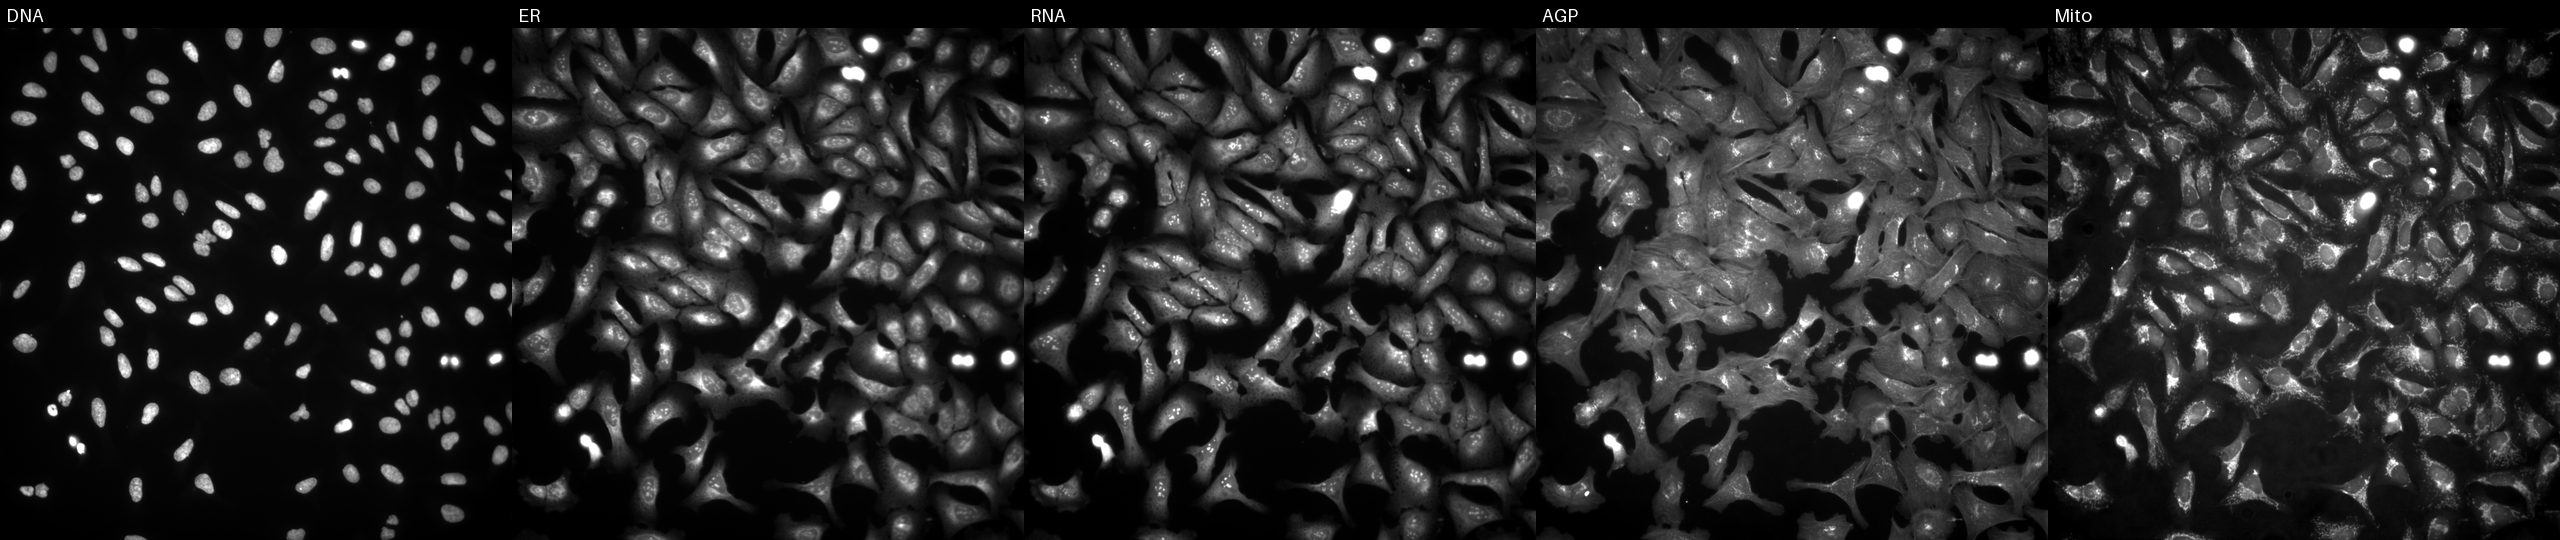
Channels (left→right): DNA (nuclei); ER (endoplasmic reticulum); RNA (nucleoli and cytoplasmic RNA); AGP (actin cytoskeleton, Golgi, and plasma membrane); Mito (mitochondria). U2OS osteosarcoma cells expressing HcRed (ORF negative control) (JUMP id JCP2022_915129). Cell Painting assay, JUMP-CP dataset.